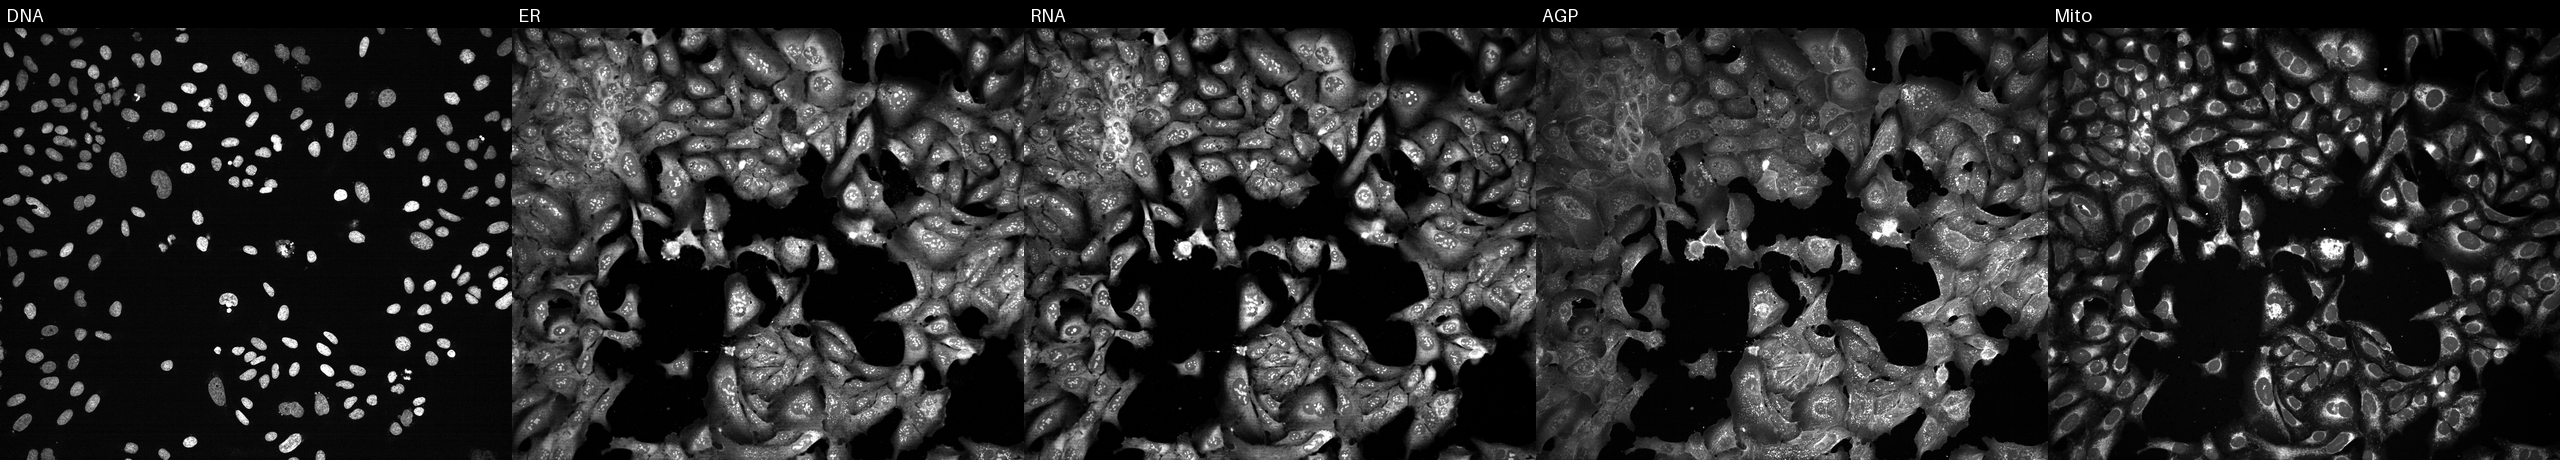
This image strip shows the five Cell Painting channels for a single field of U2OS cells following CRISPR knockout of PM20D1 (JUMP id JCP2022_805291). From left to right: Hoechst 33342, concanavalin A, SYTO 14, phalloidin and WGA, MitoTracker. Source 13, plate CP-CC9-R6-19, well K09.